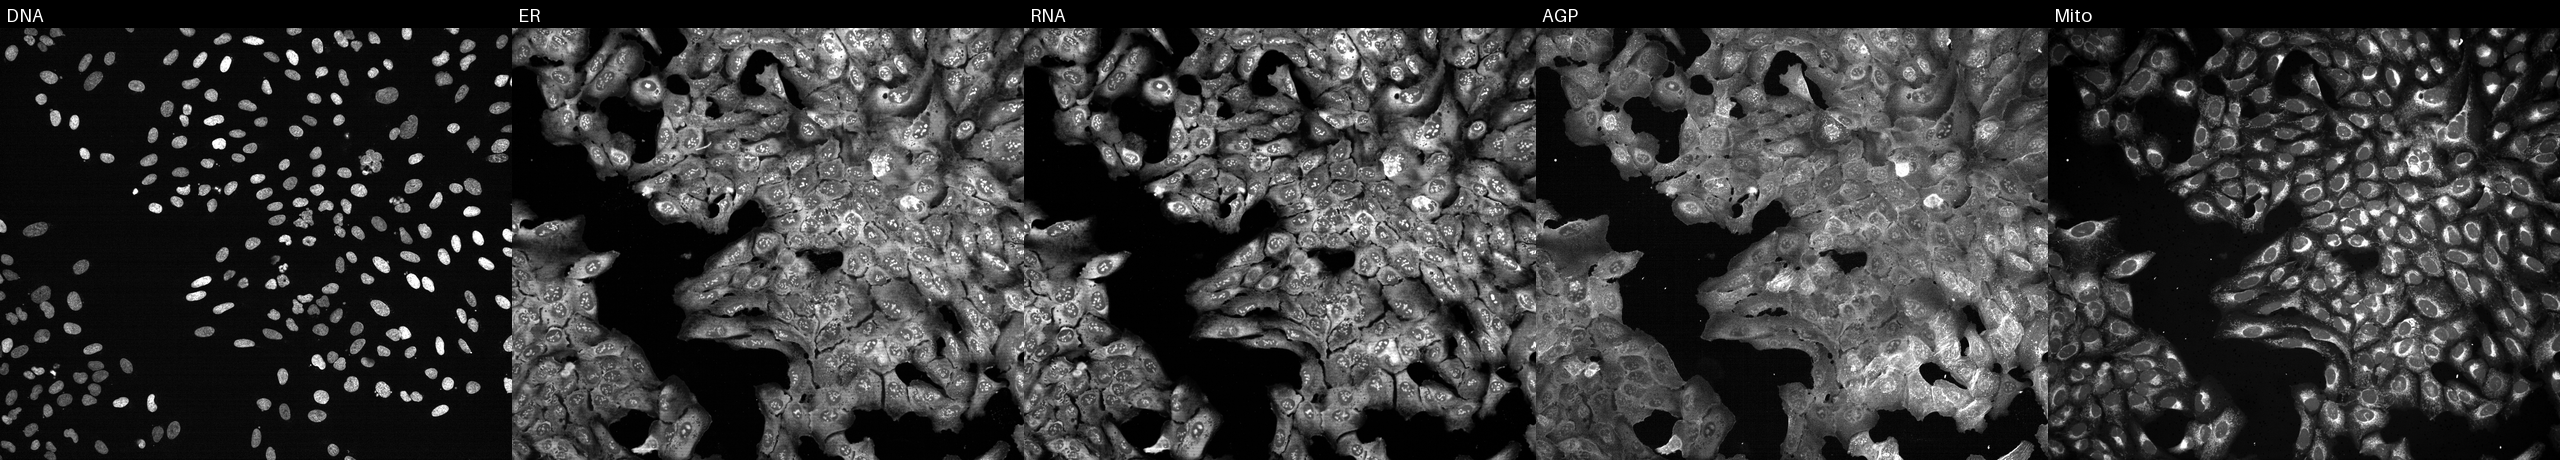
High-content fluorescence microscopy (Cell Painting). Cell line: U2OS. Perturbation: following CRISPR knockout of NUDT13 (JUMP id JCP2022_804743). From left to right: DNA (nuclei); ER (endoplasmic reticulum); RNA (nucleoli and cytoplasmic RNA); AGP (actin cytoskeleton, Golgi, and plasma membrane); Mito (mitochondria).